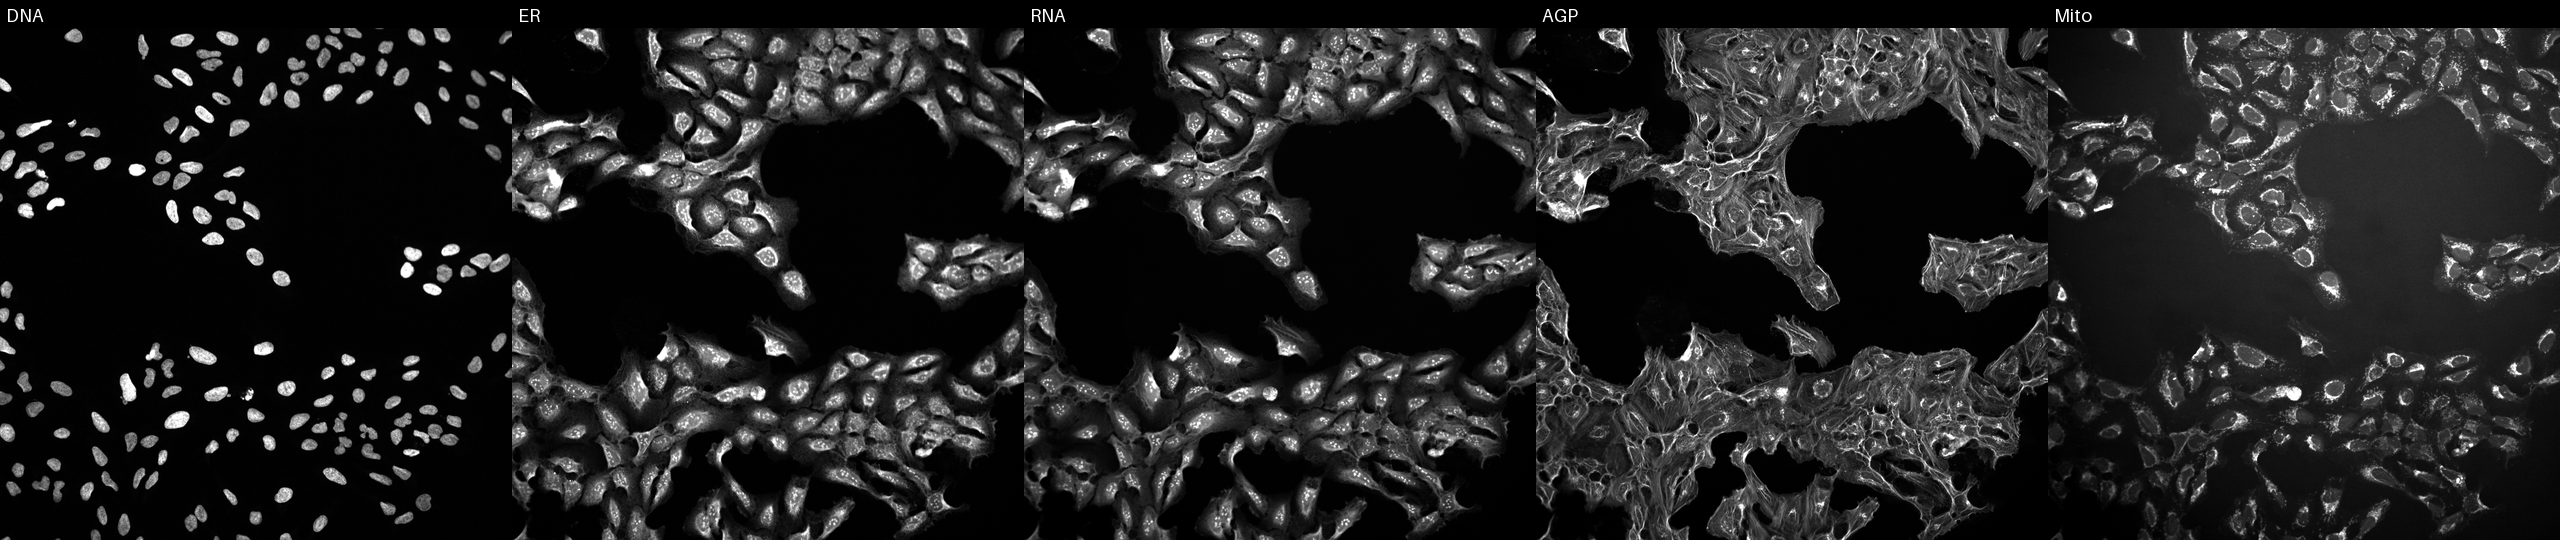
Channels (left→right): DNA, ER, RNA, AGP, and Mito. U2OS osteosarcoma cells exposed to a small-molecule compound (InChIKey HFYPTENHTPNXGP-UHFFFAOYSA-N) [SMILES: O=C(O)c1ccc2c(c1)C(=O)N(c1cccc(Oc3ccc([N+](=O)[O-])cc3)c1)C2=O] (JUMP id JCP2022_029951). Cell Painting assay, JUMP-CP dataset.